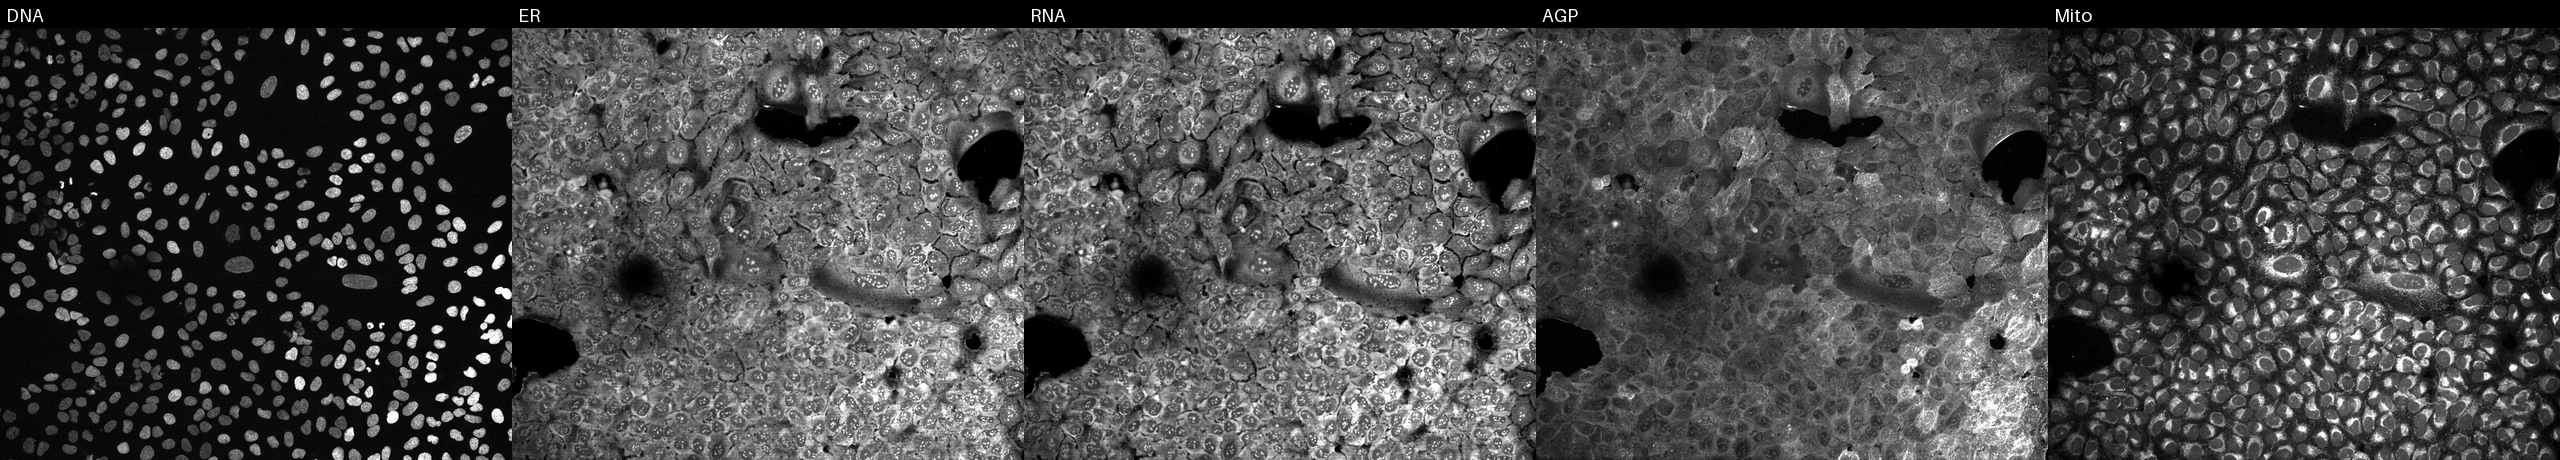
High-content fluorescence microscopy (Cell Painting). Cell line: U2OS. Perturbation: treated with aloxistatin (positive-control compound) (JUMP id JCP2022_085227). Panels show, left to right, DNA, ER, RNA, AGP, and Mito. Source 13, plate CP-CC9-R2-02, well I01.